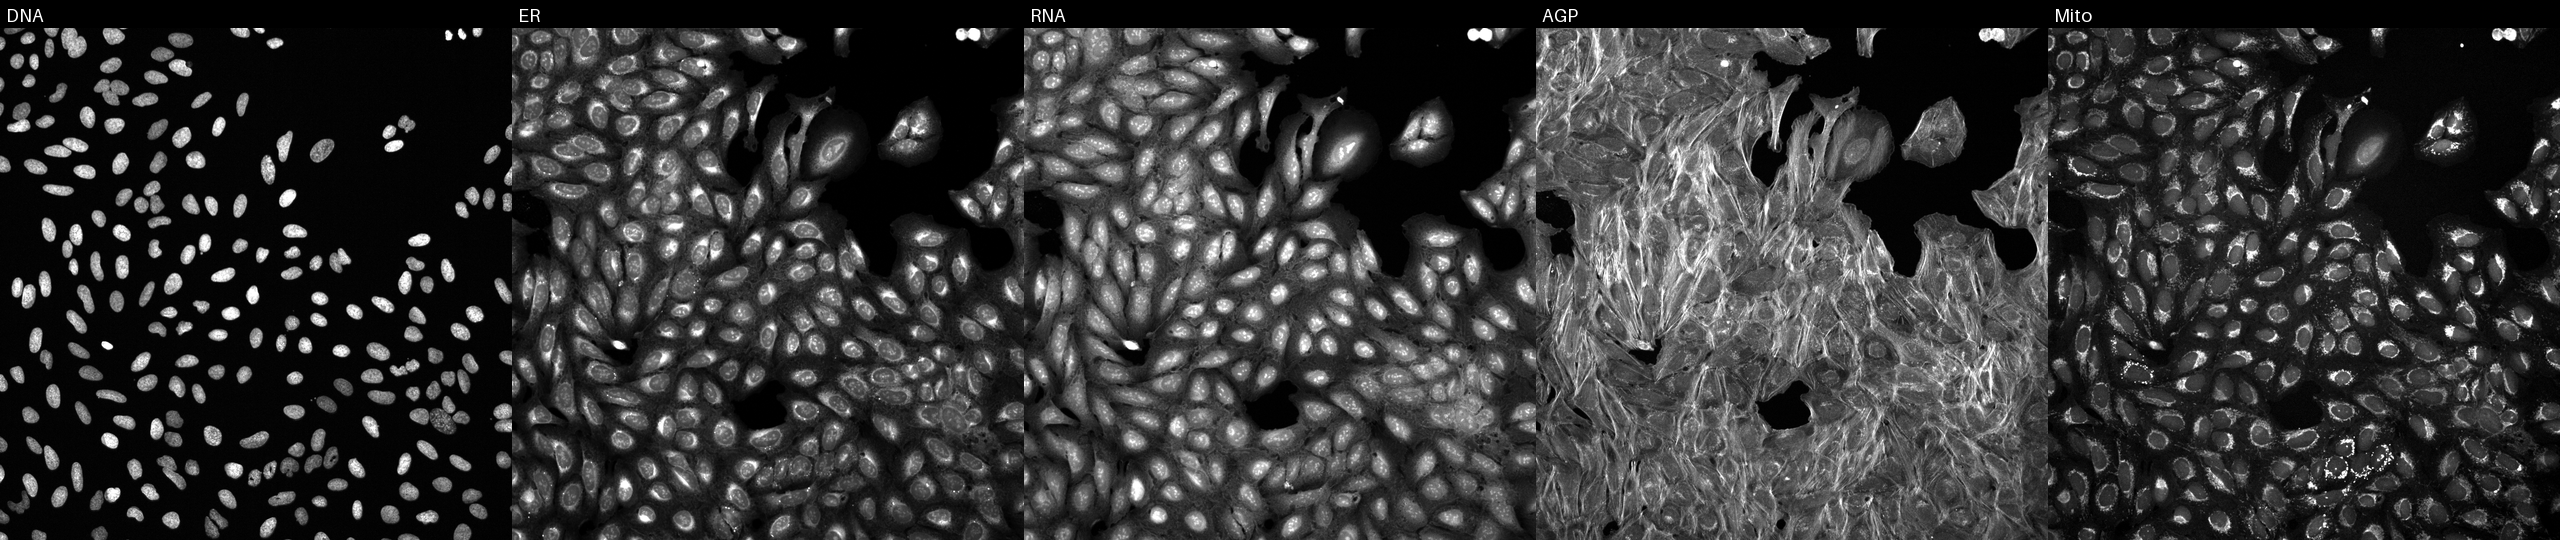
The five panels, left to right, show DNA, ER, RNA, AGP, and Mito. U2OS osteosarcoma cells perturbed with a small-molecule compound [SMILES: CC(C)C(NS(=O)(=O)c1ccc2c(c1)NC(=O)CCS2)c1cccs1]. Cell Painting assay, JUMP-CP dataset. Source 6, plate 110000293082, well K07.